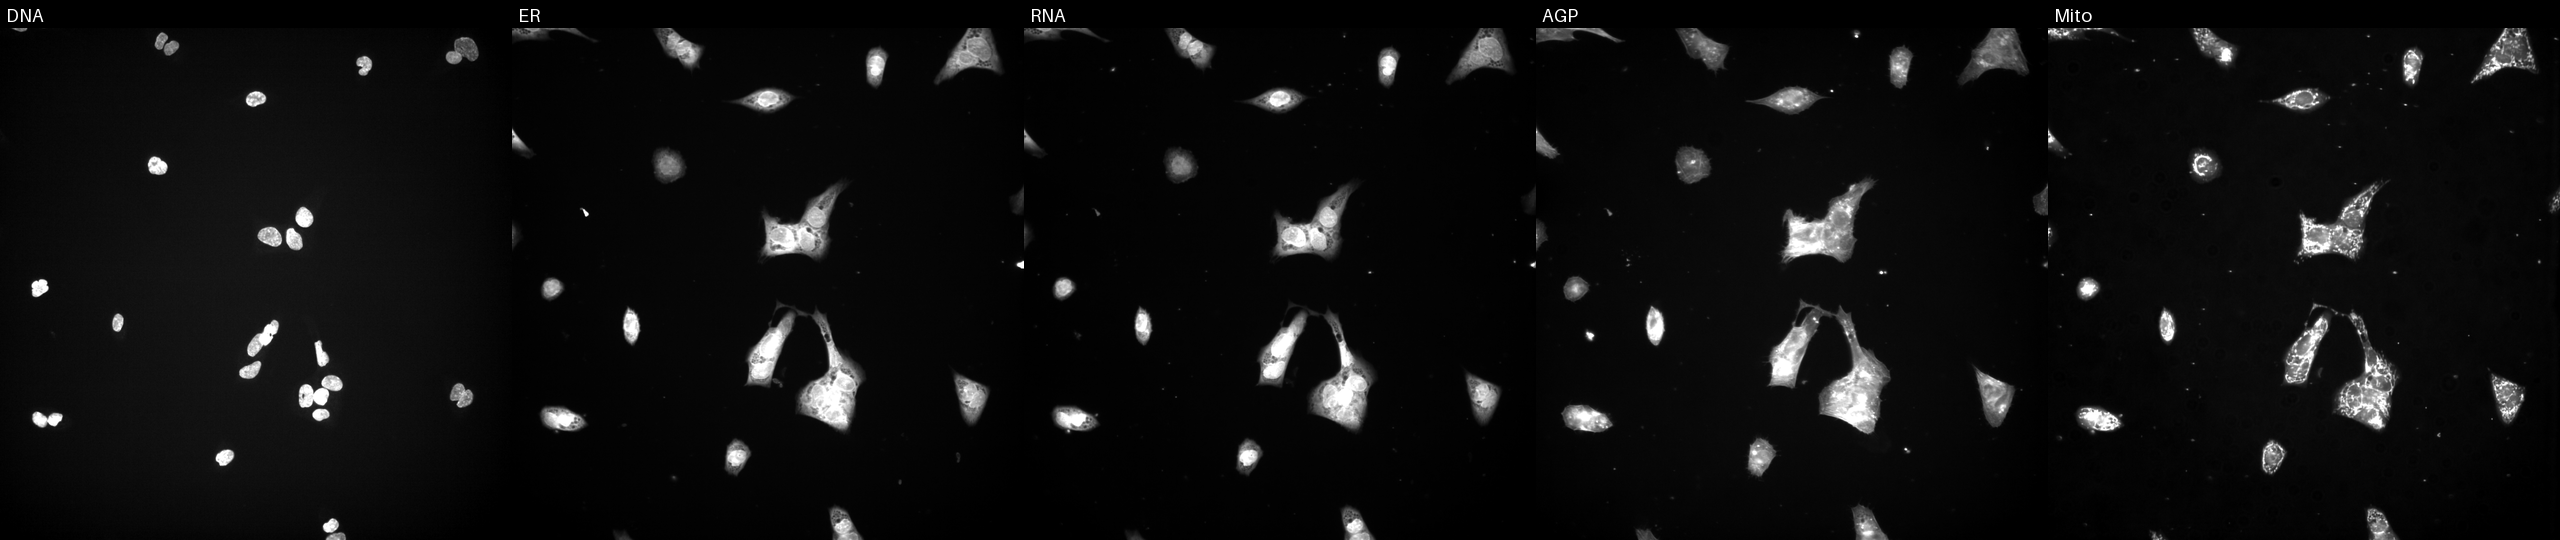
Five-channel Cell Painting image of U2OS cells perturbed with a small-molecule compound. Channels (left→right): Hoechst 33342, concanavalin A, SYTO 14, phalloidin and WGA, MitoTracker. Source 3, plate JCPQC052, well H11.